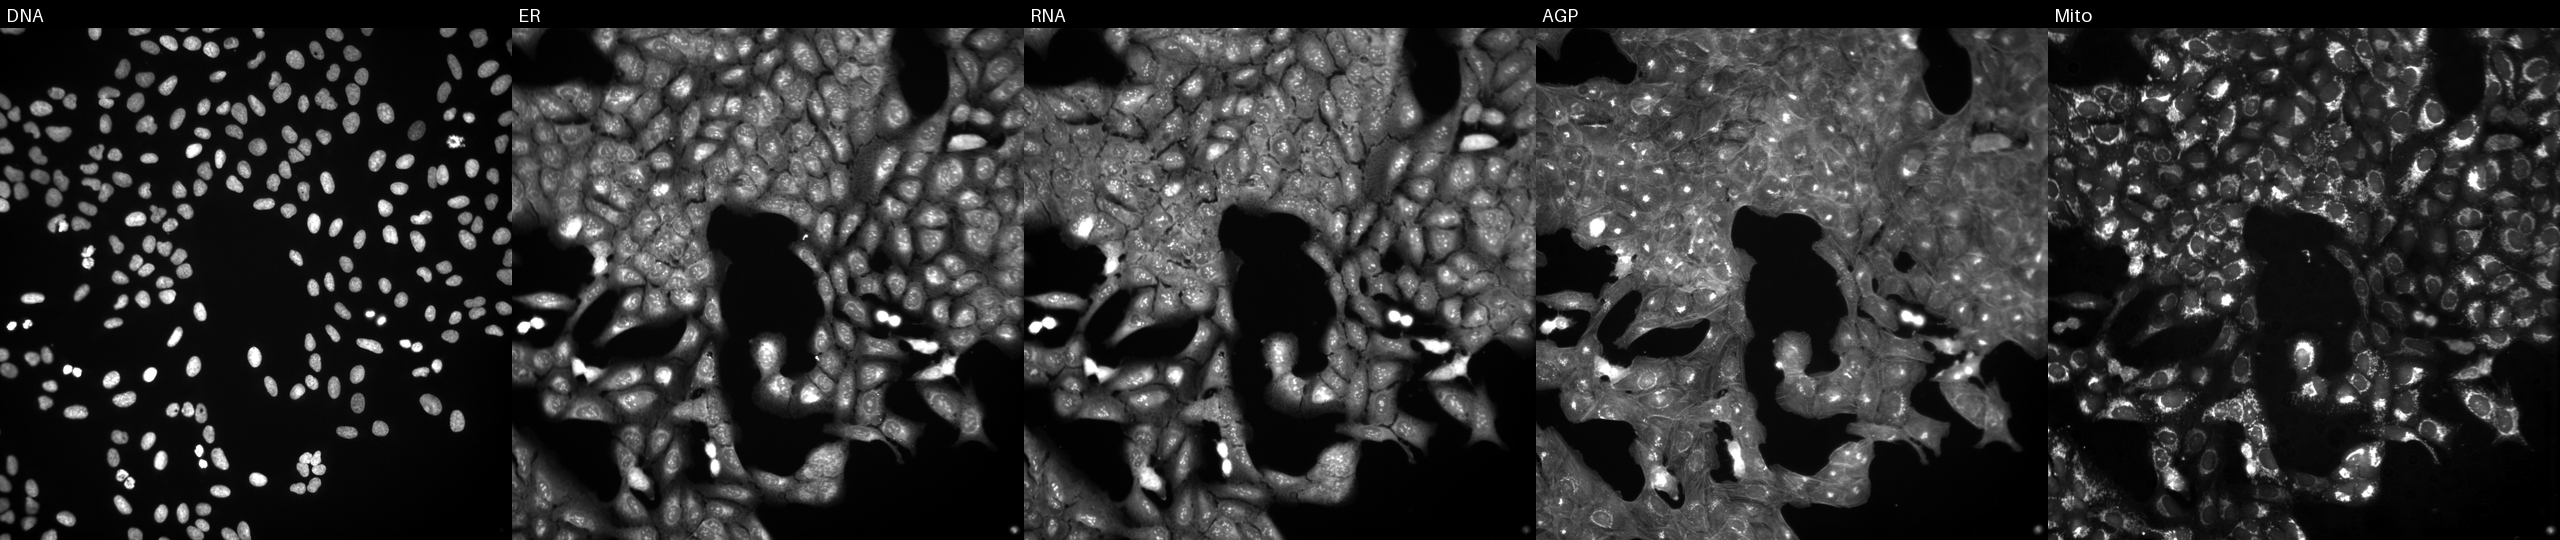
High-content fluorescence microscopy (Cell Painting). Cell line: U2OS. Perturbation: exposed to DMSO alone as a negative control. From left to right: DNA (nuclei); ER (endoplasmic reticulum); RNA (nucleoli and cytoplasmic RNA); AGP (actin cytoskeleton, Golgi, and plasma membrane); Mito (mitochondria). Source 3, plate JCPQC052, well E01.